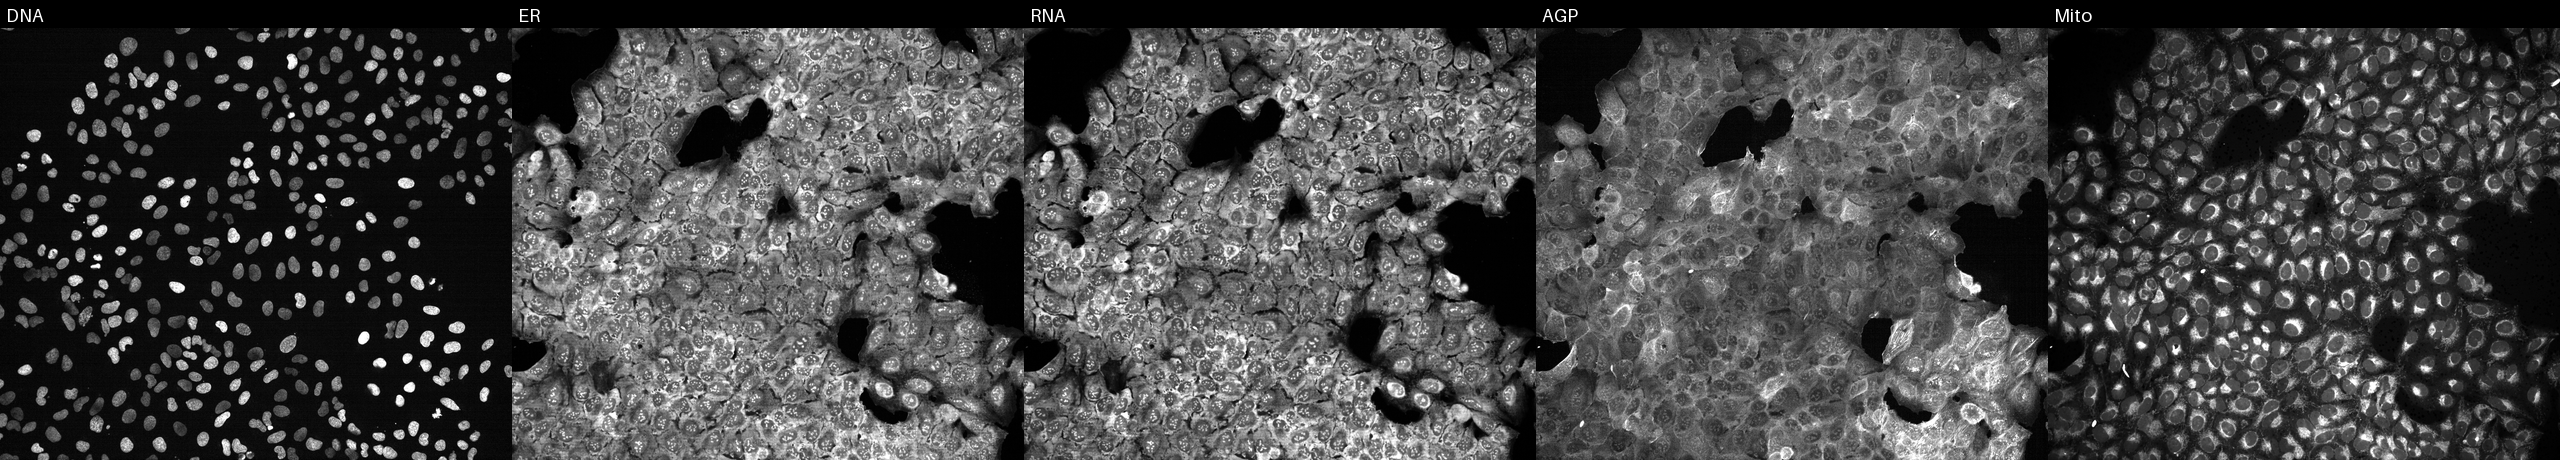
Five-channel Cell Painting image of U2OS cells following CRISPR knockout of XRN1. The five panels, left to right, show DNA (nuclei); ER (endoplasmic reticulum); RNA (nucleoli and cytoplasmic RNA); AGP (actin cytoskeleton, Golgi, and plasma membrane); Mito (mitochondria).